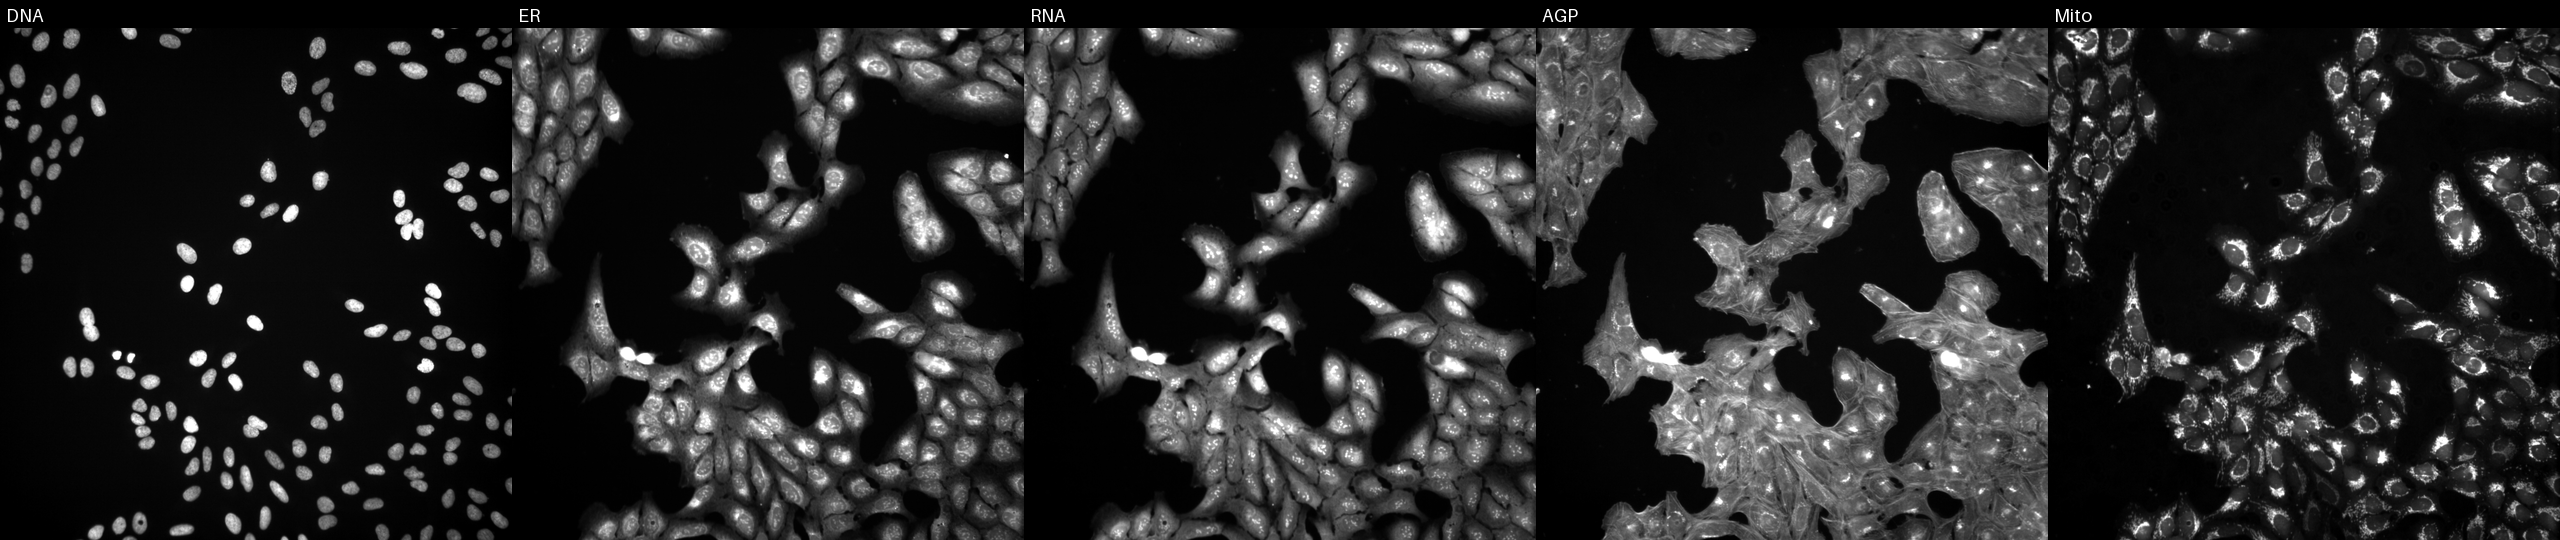
High-content fluorescence microscopy (Cell Painting). Cell line: U2OS. Perturbation: treated with a small-molecule compound (InChIKey UQNAFPHGVPVTAL-UHFFFAOYSA-N) [SMILES: NS(=O)(=O)c1cccc2c1c([N+](=O)[O-])cc1[nH]c(=O)c(=O)[nH]c12]. From left to right: DNA (nuclei); ER (endoplasmic reticulum); RNA (nucleoli and cytoplasmic RNA); AGP (actin cytoskeleton, Golgi, and plasma membrane); Mito (mitochondria). Source 3, plate JCPQC051, well N23.